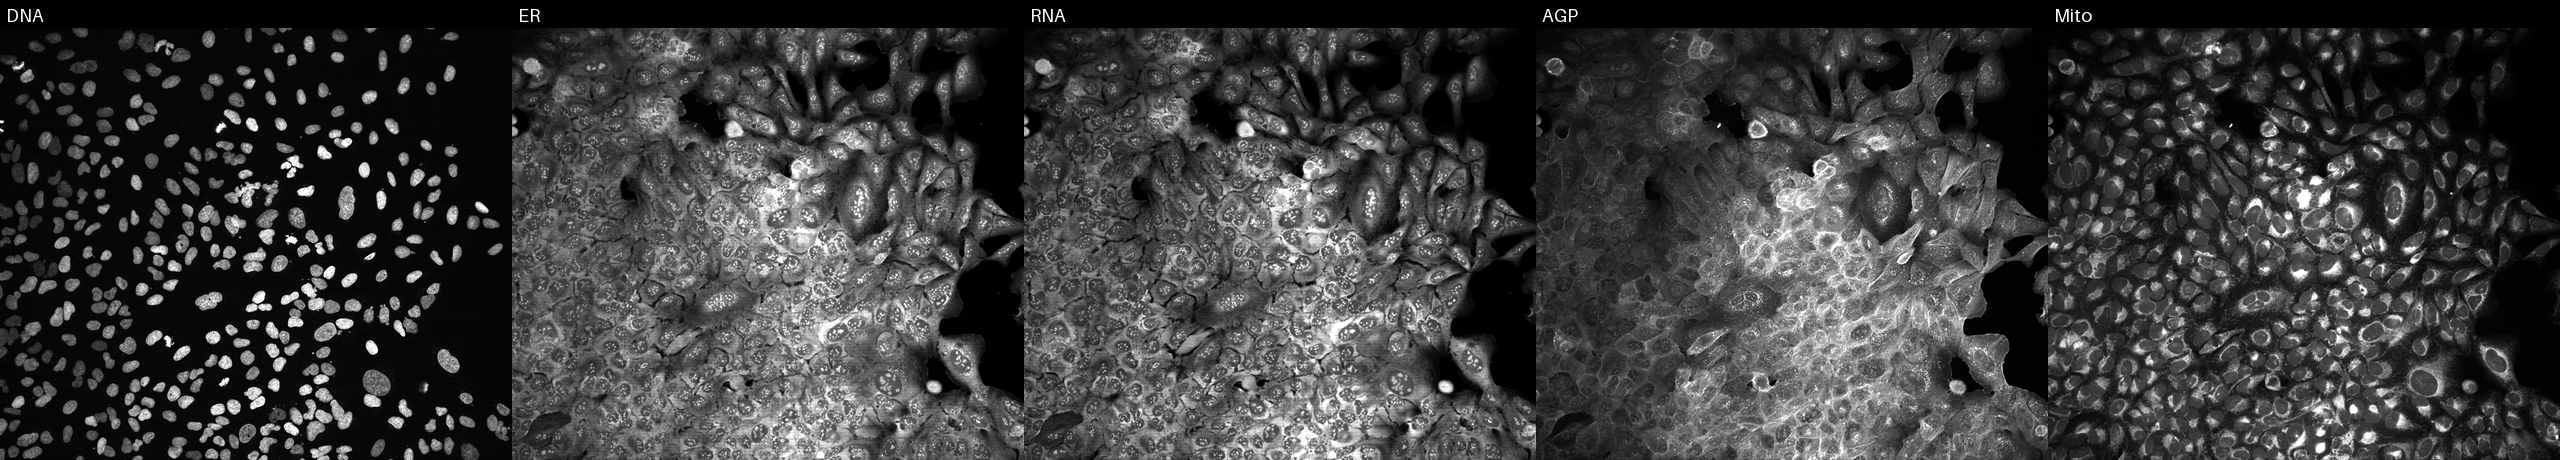
High-content fluorescence microscopy (Cell Painting). Cell line: U2OS. Perturbation: following CRISPR knockout of PSMB11. Channels (left→right): DNA (nuclei); ER (endoplasmic reticulum); RNA (nucleoli and cytoplasmic RNA); AGP (actin cytoskeleton, Golgi, and plasma membrane); Mito (mitochondria). Source 13, plate CP-CC9-R6-19, well P19.